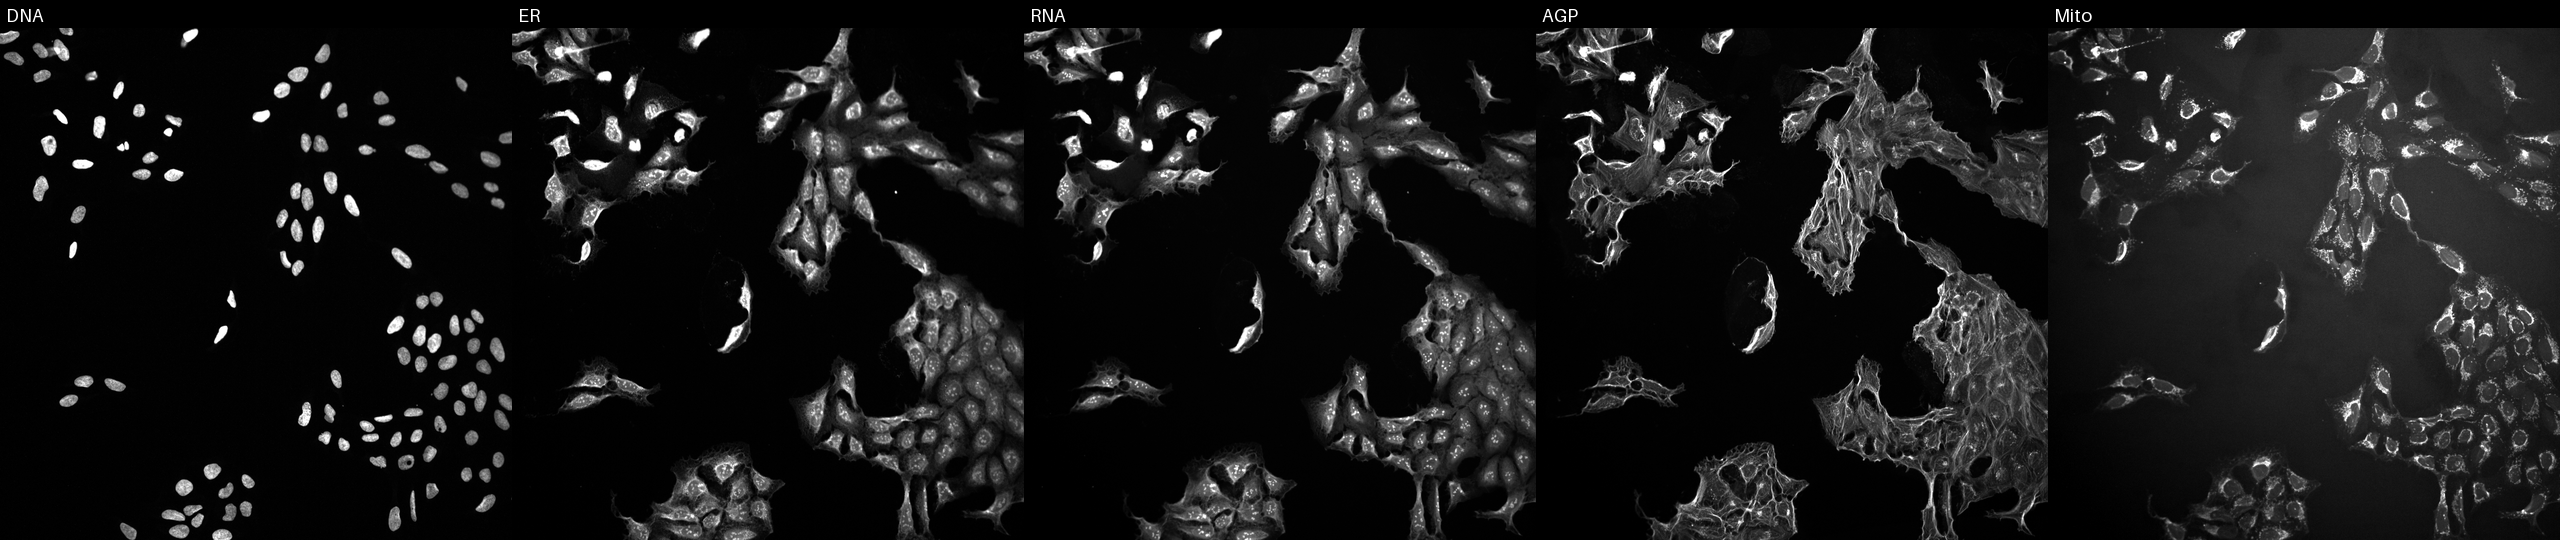
Panels show, left to right, DNA, ER, RNA, AGP, and Mito. U2OS osteosarcoma cells exposed to a small-molecule compound (InChIKey FNYLWPVRPXGIIP-UHFFFAOYSA-N). Cell Painting assay, JUMP-CP dataset.